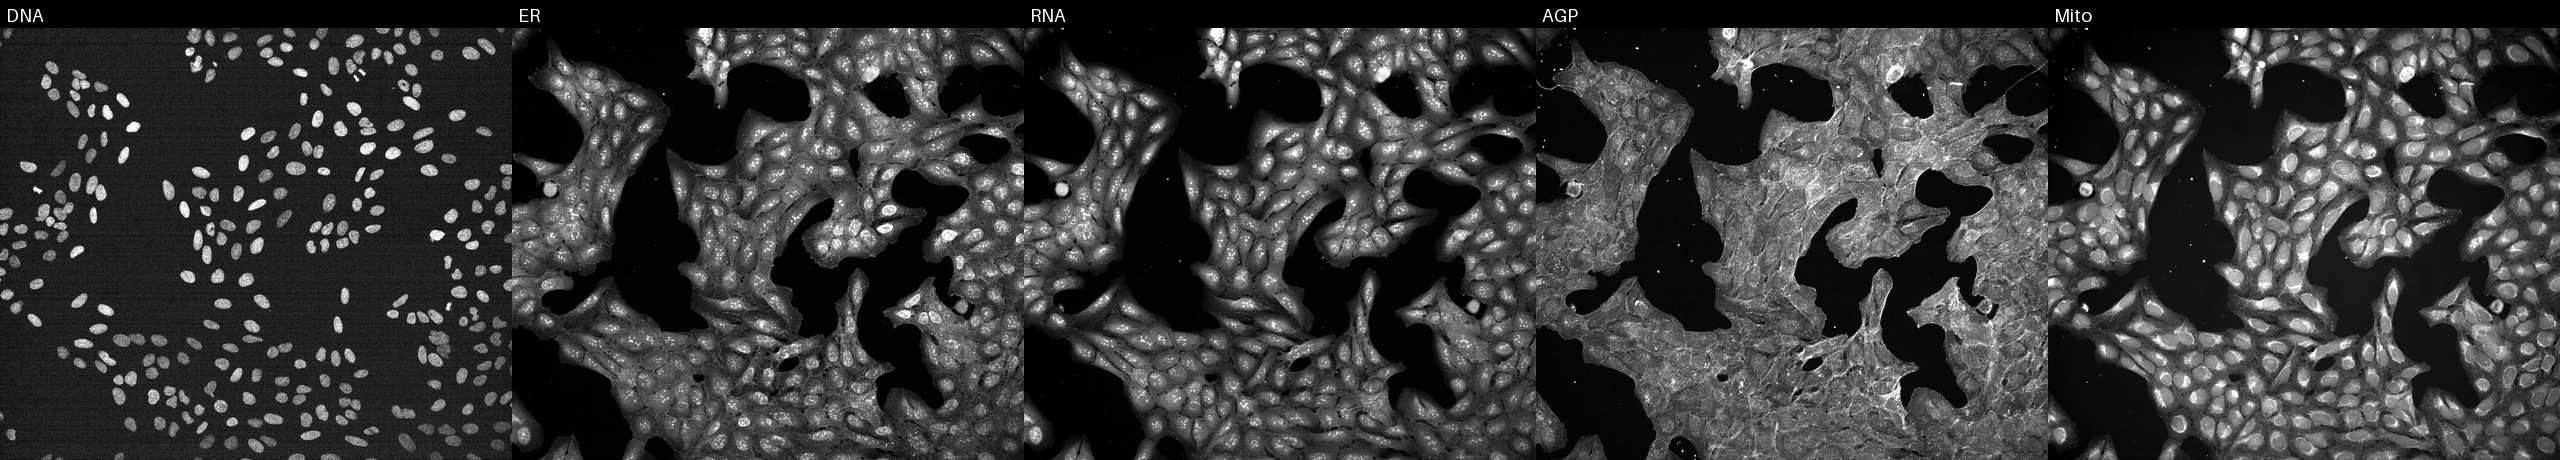
JUMP Cell Painting — TARGET2 plate. U2OS cells exposed to a small-molecule compound (InChIKey WLBUICQBNZXIDJ-UHFFFAOYSA-N) (JUMP id JCP2022_099471). From left to right: DNA, ER, RNA, AGP, and Mito.